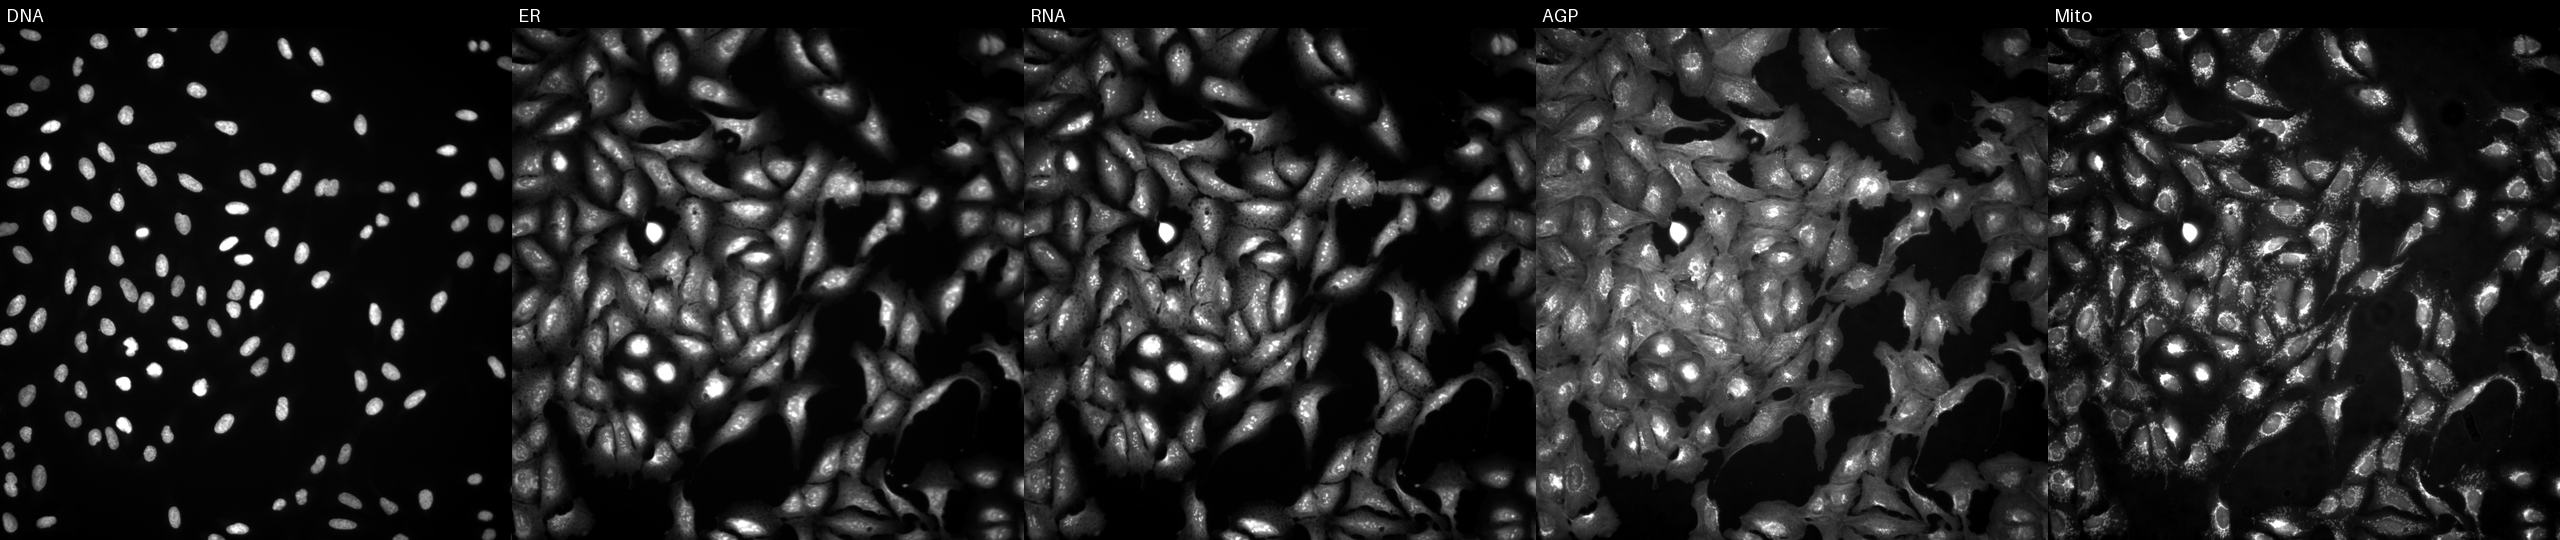
JUMP Cell Painting — ORF plate. U2OS cells with RPL12 overexpressed (ORF). Panels show, left to right, DNA, ER, RNA, AGP, and Mito. Source 4, plate BR00124787, well G18.